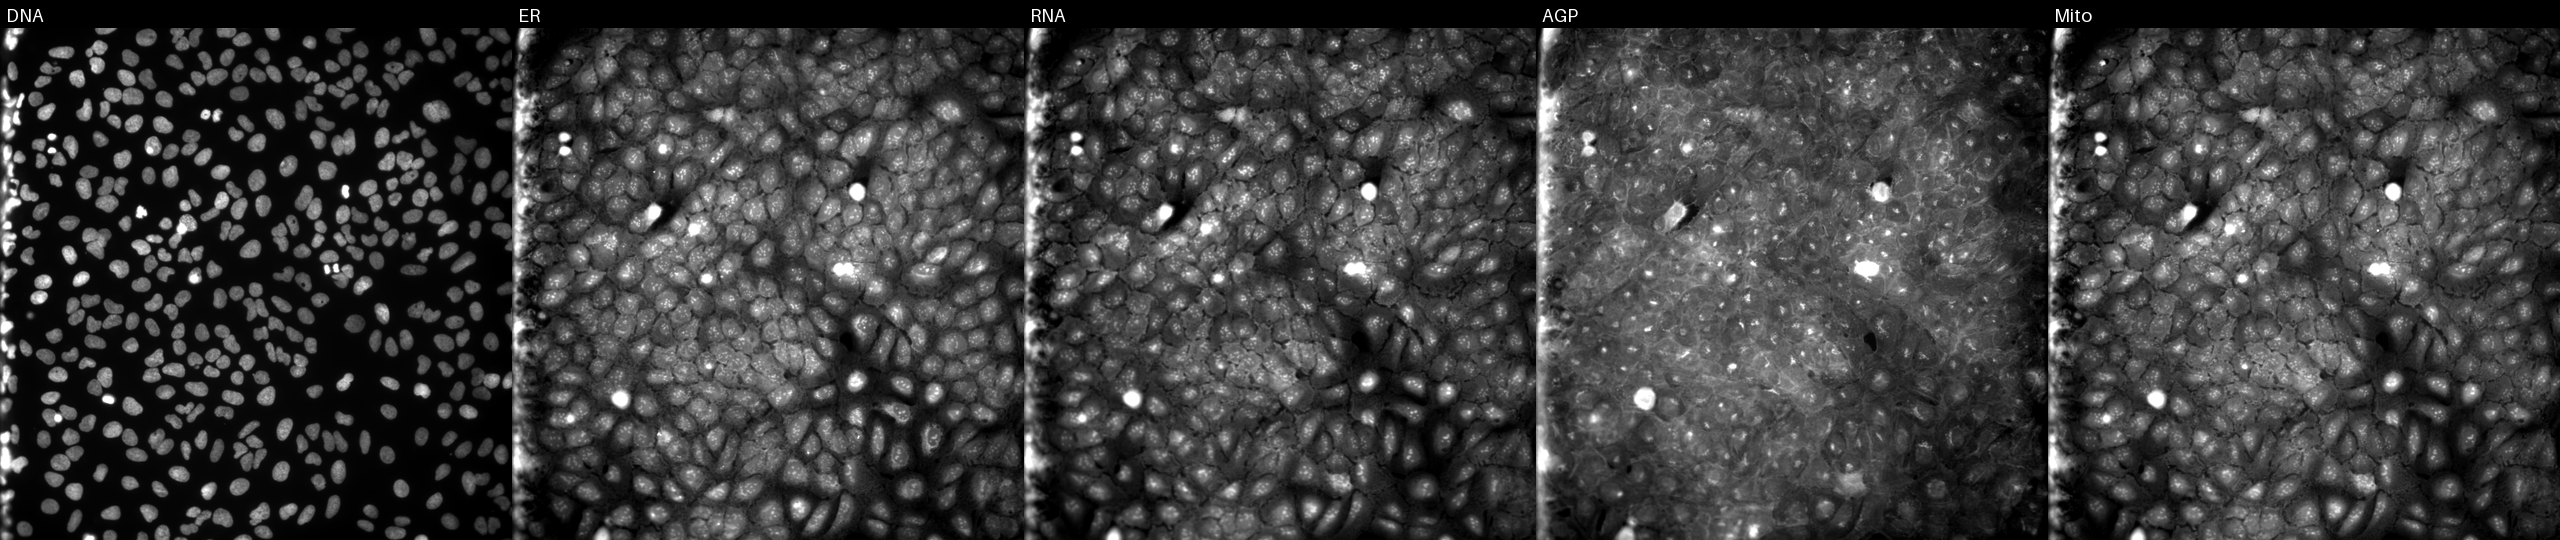
High-content fluorescence microscopy (Cell Painting). Cell line: U2OS. Perturbation: treated with a small-molecule compound (InChIKey QFCITOQUKIFZGA-UHFFFAOYSA-N). Channels (left→right): DNA (nuclei); ER (endoplasmic reticulum); RNA (nucleoli and cytoplasmic RNA); AGP (actin cytoskeleton, Golgi, and plasma membrane); Mito (mitochondria).